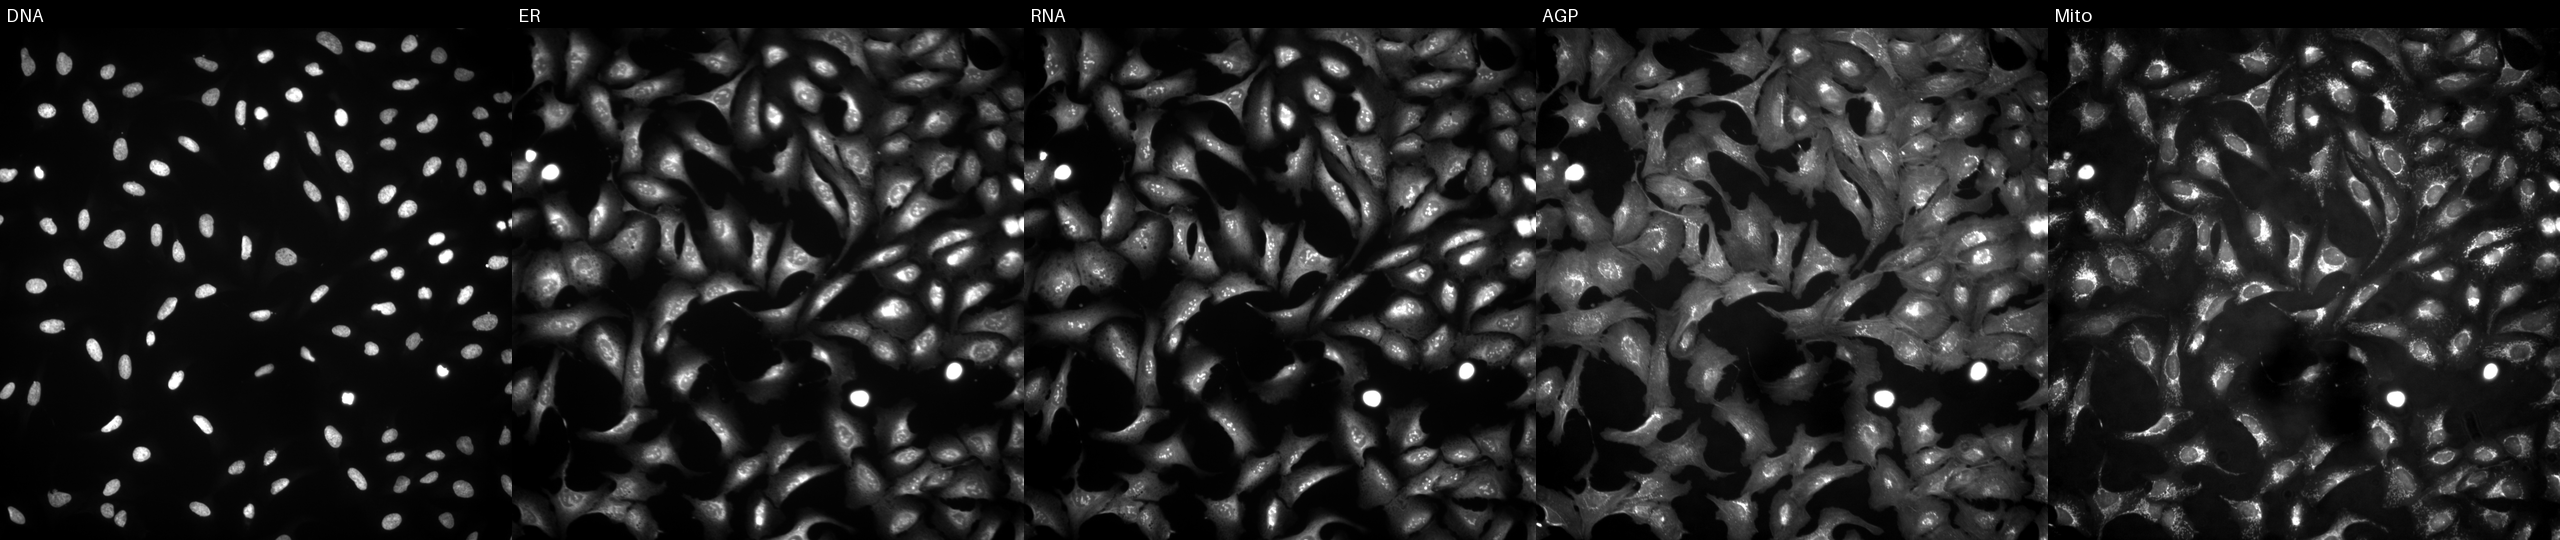
U2OS cells, Cell Painting assay, transduced with an ORF construct for PRSS45P (JUMP id JCP2022_905194). From left to right: Hoechst 33342, concanavalin A, SYTO 14, phalloidin and WGA, MitoTracker. Each panel is percentile-stretched 16-bit fluorescence. Source 4, plate BR00124790, well F08.